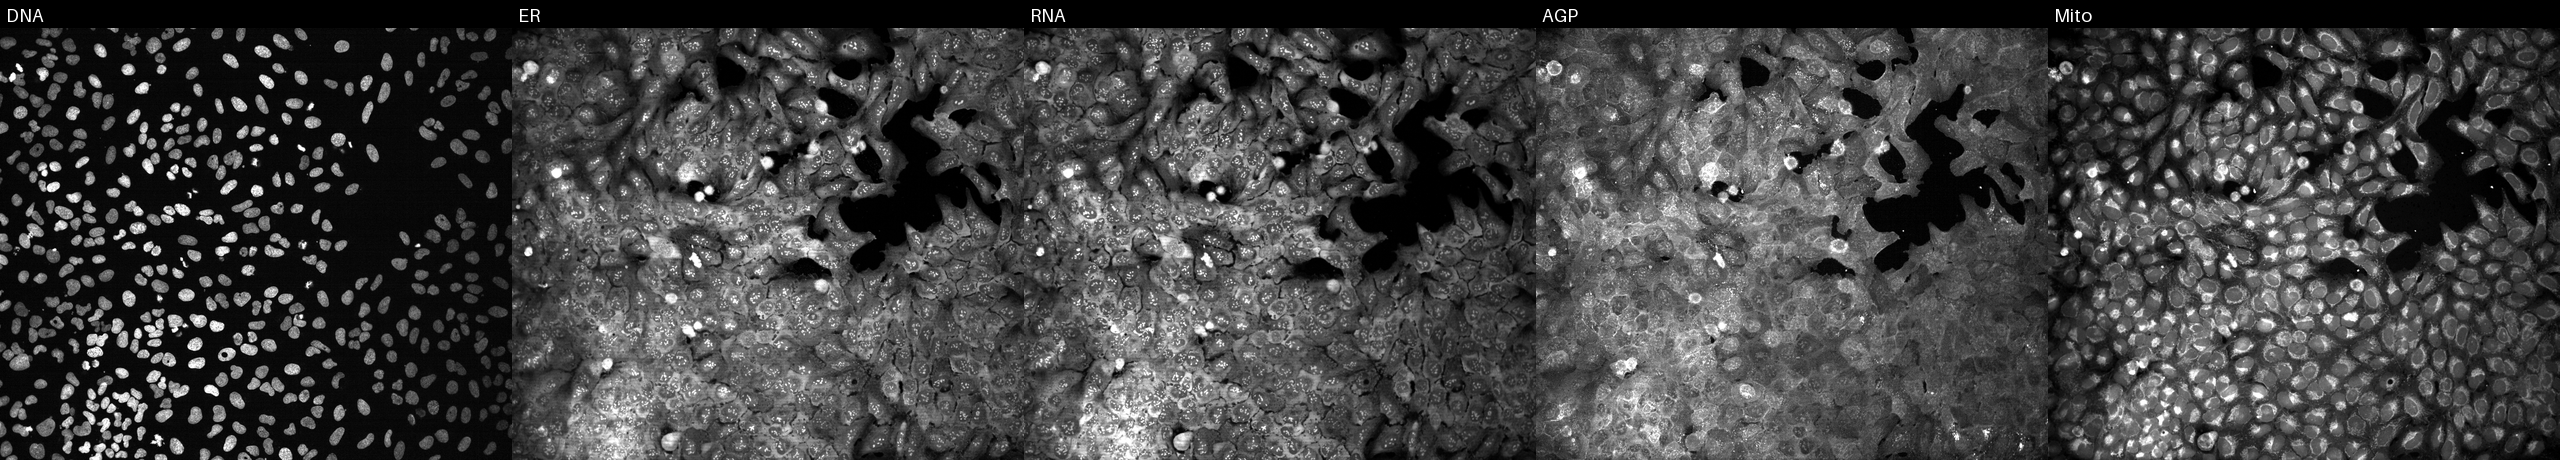
High-content fluorescence microscopy (Cell Painting). Cell line: U2OS. Perturbation: CRISPR-edited to disrupt SLC2A5 (JUMP id JCP2022_806491). Channels (left→right): Hoechst 33342, concanavalin A, SYTO 14, phalloidin and WGA, MitoTracker.